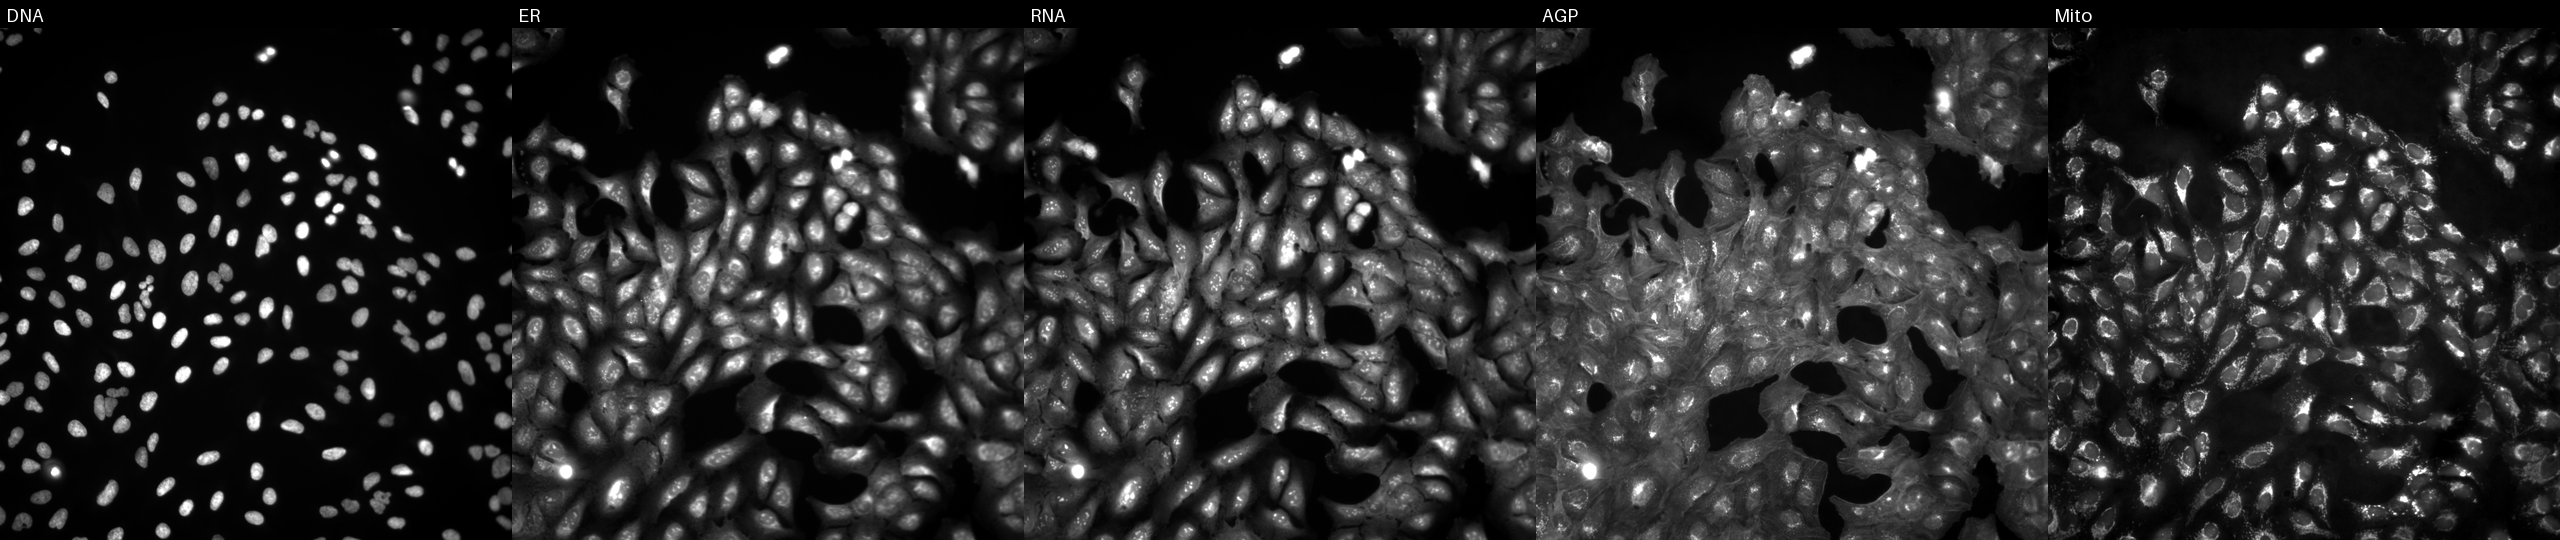
JUMP Cell Painting — ORF plate. U2OS cells untreated (empty-well control). The five panels, left to right, show DNA, ER, RNA, AGP, and Mito.